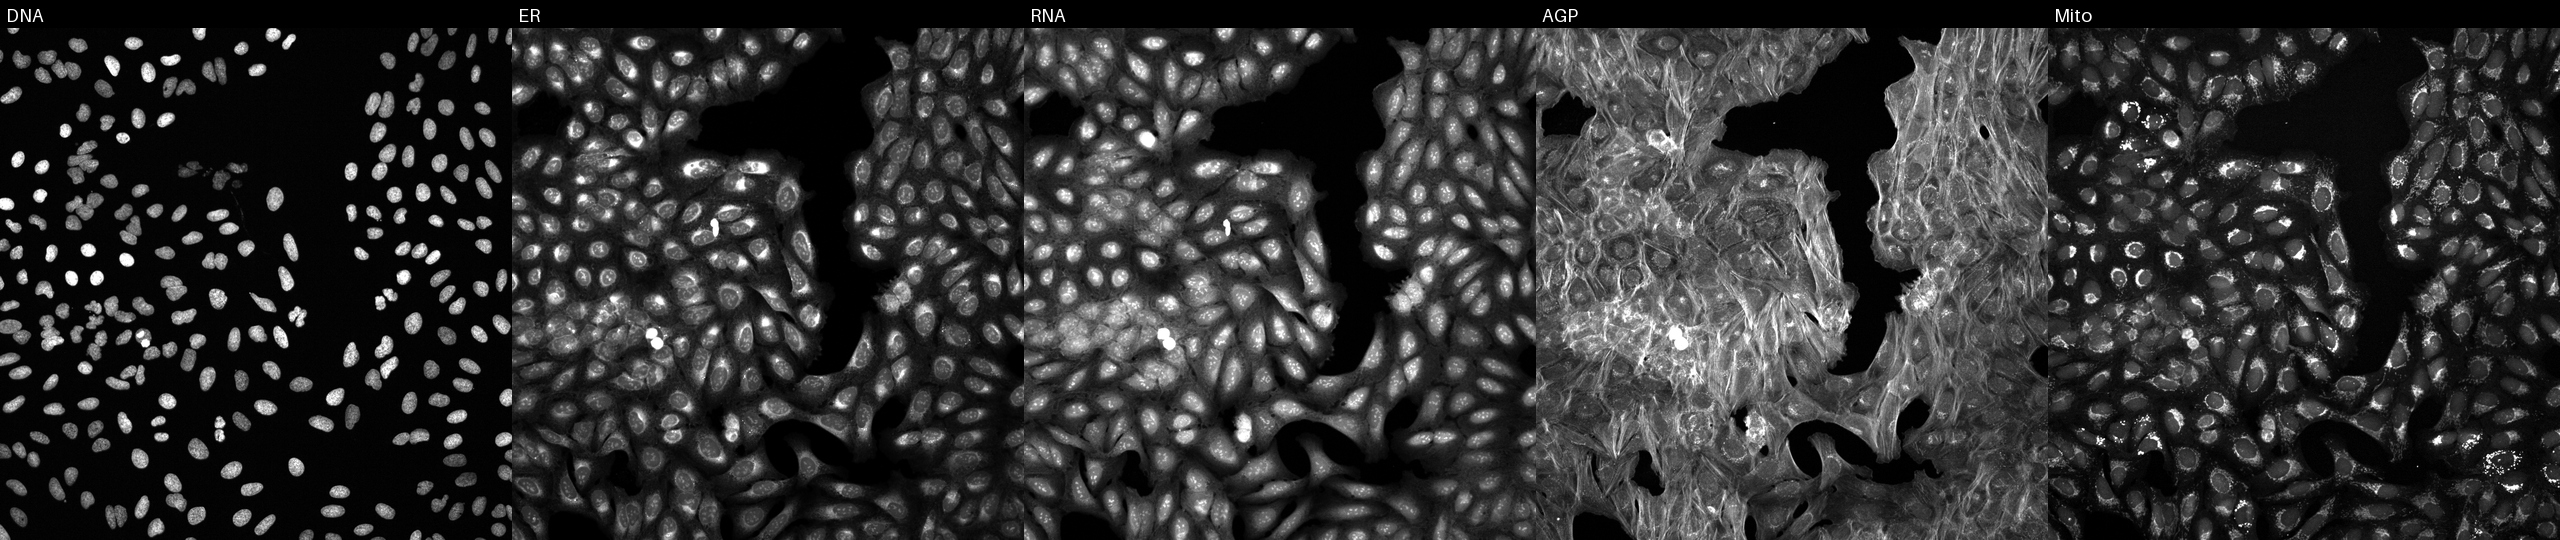
JUMP Cell Painting — COMPOUND plate. U2OS cells exposed to a small-molecule compound. Channels (left→right): DNA, ER, RNA, AGP, and Mito. Source 6, plate 110000293083, well C09.